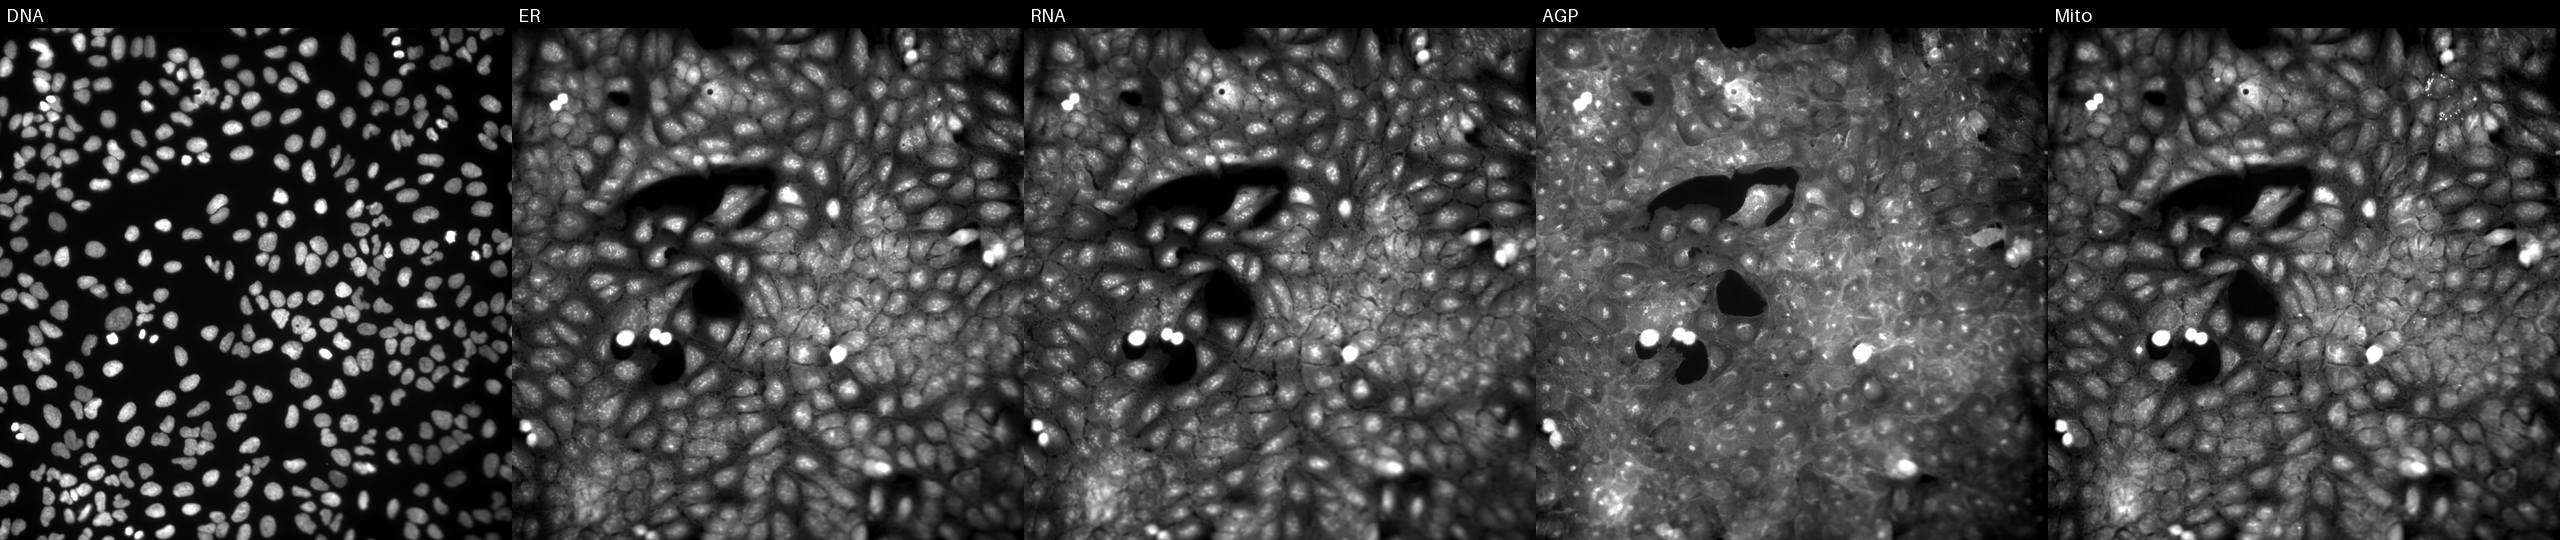
This image strip shows the five Cell Painting channels for a single field of U2OS cells perturbed with a small-molecule compound (InChIKey LRNREMGFJGZAAJ-UHFFFAOYSA-N) (JUMP id JCP2022_051290). Channels (left→right): DNA, ER, RNA, AGP, and Mito.